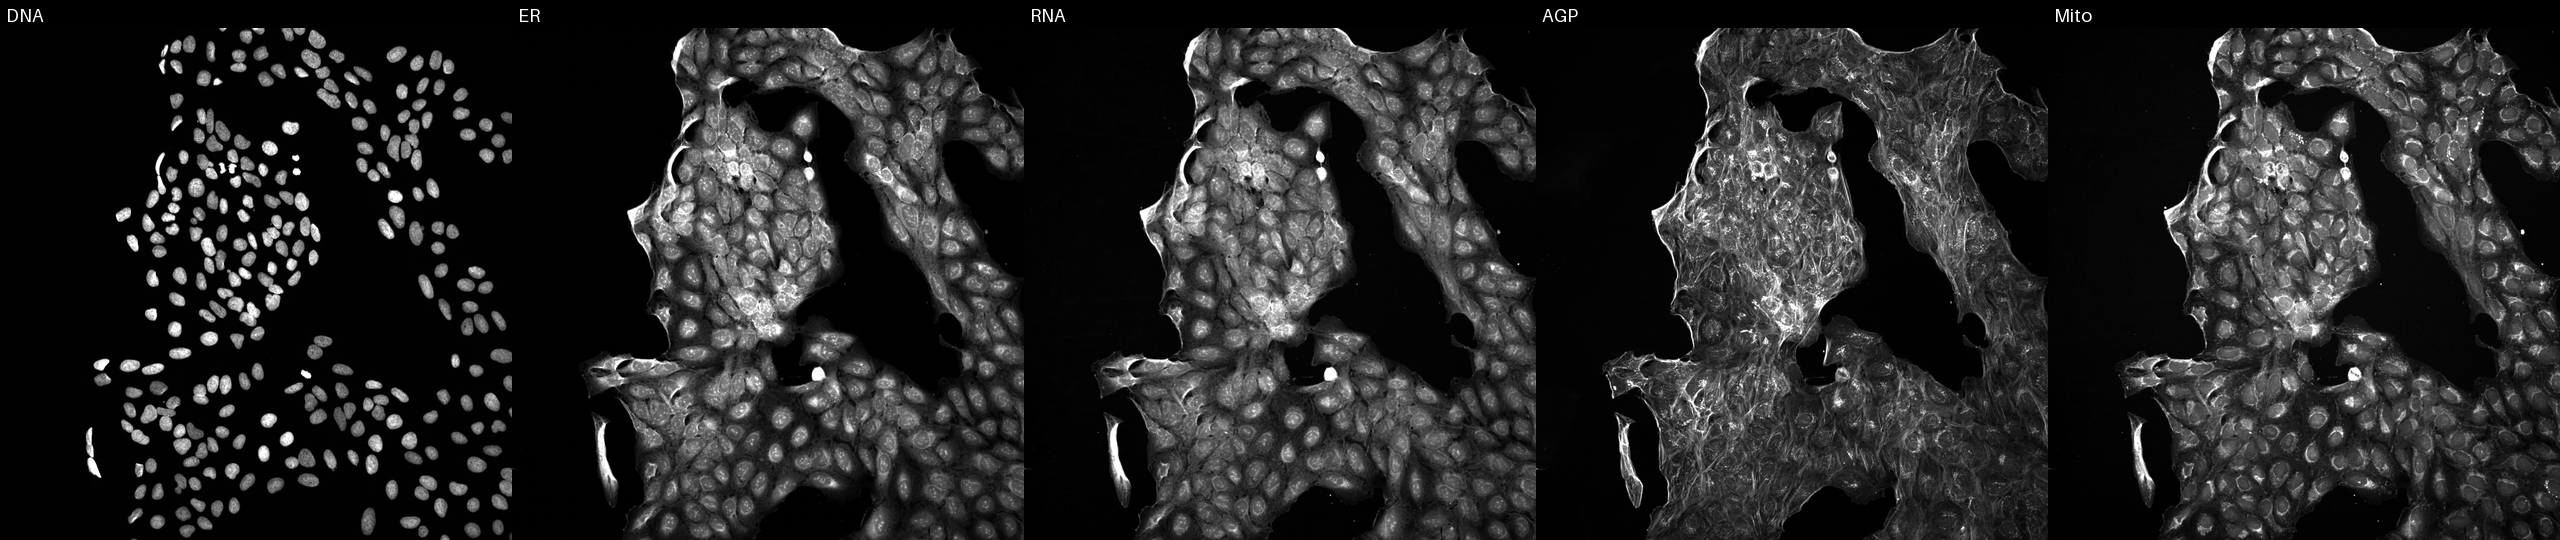
Five-channel Cell Painting image of U2OS cells exposed to the positive-control compound LY2109761. The five panels, left to right, show DNA, ER, RNA, AGP, and Mito.